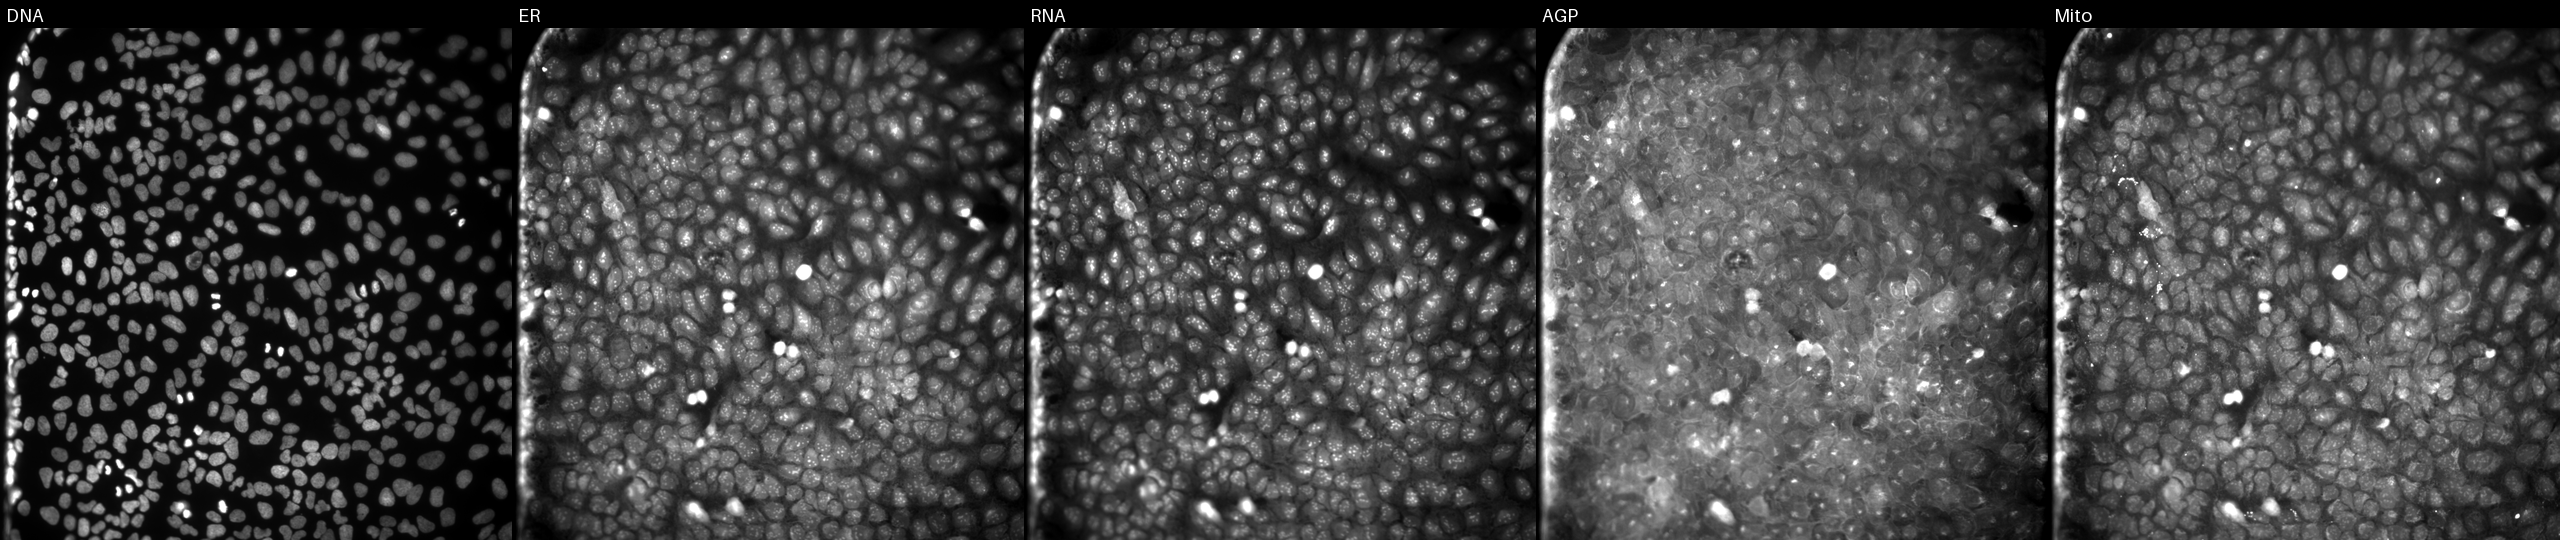
This image strip shows the five Cell Painting channels for a single field of U2OS cells exposed to DMSO alone as a negative control. The five panels, left to right, show DNA, ER, RNA, AGP, and Mito. Source 9, plate GR00003382, well AC02.